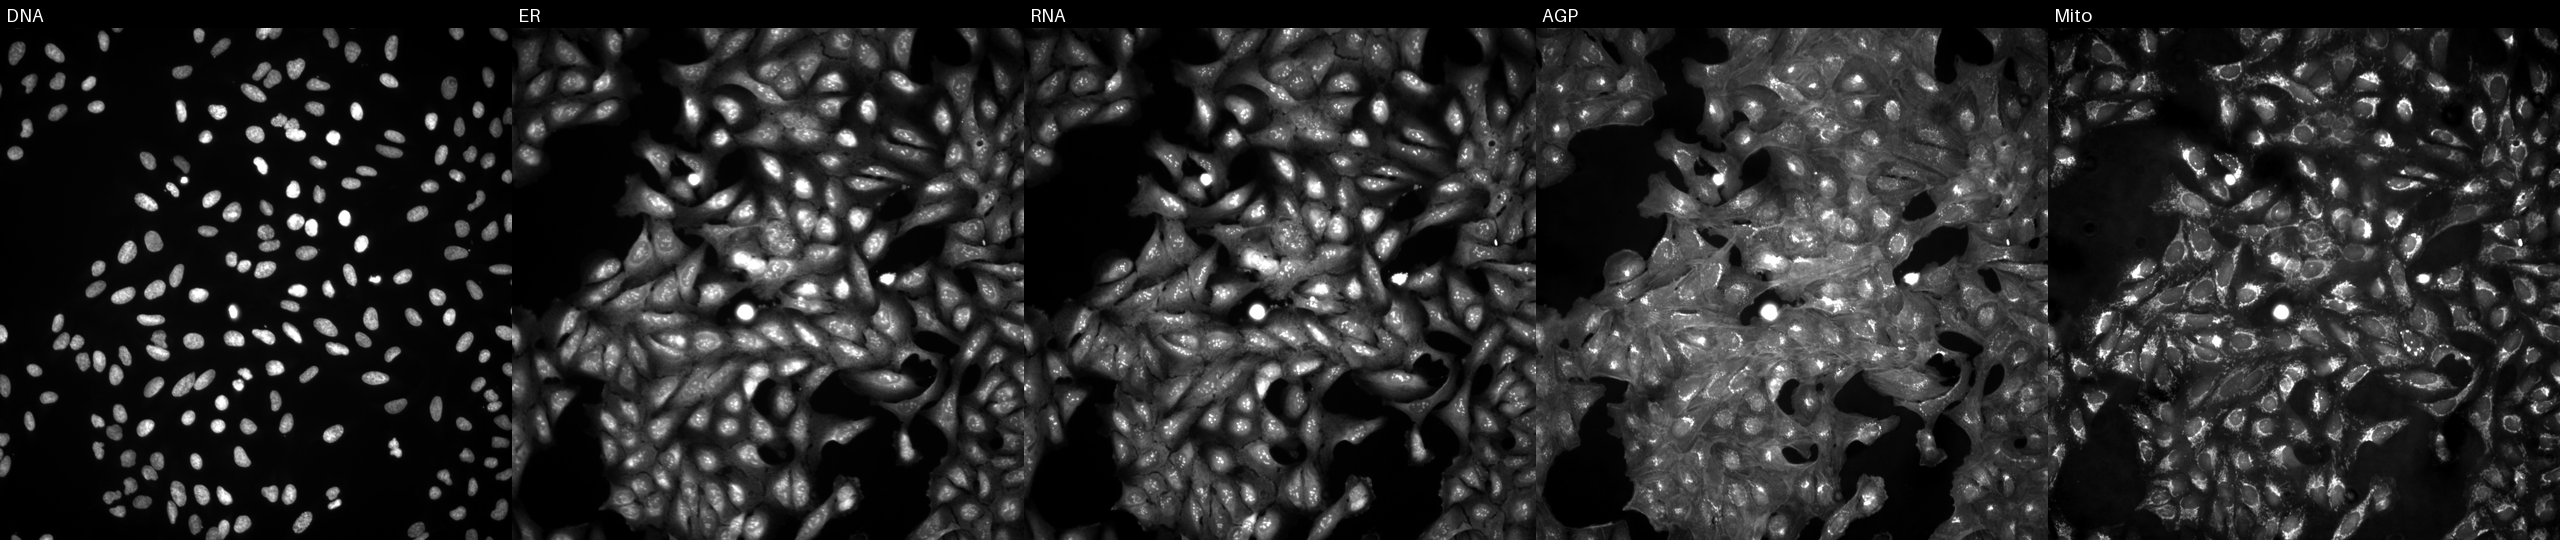
High-content fluorescence microscopy (Cell Painting). Cell line: U2OS. Perturbation: in an empty control well (no perturbation) (JUMP id JCP2022_999999). Channels (left→right): DNA (nuclei); ER (endoplasmic reticulum); RNA (nucleoli and cytoplasmic RNA); AGP (actin cytoskeleton, Golgi, and plasma membrane); Mito (mitochondria).